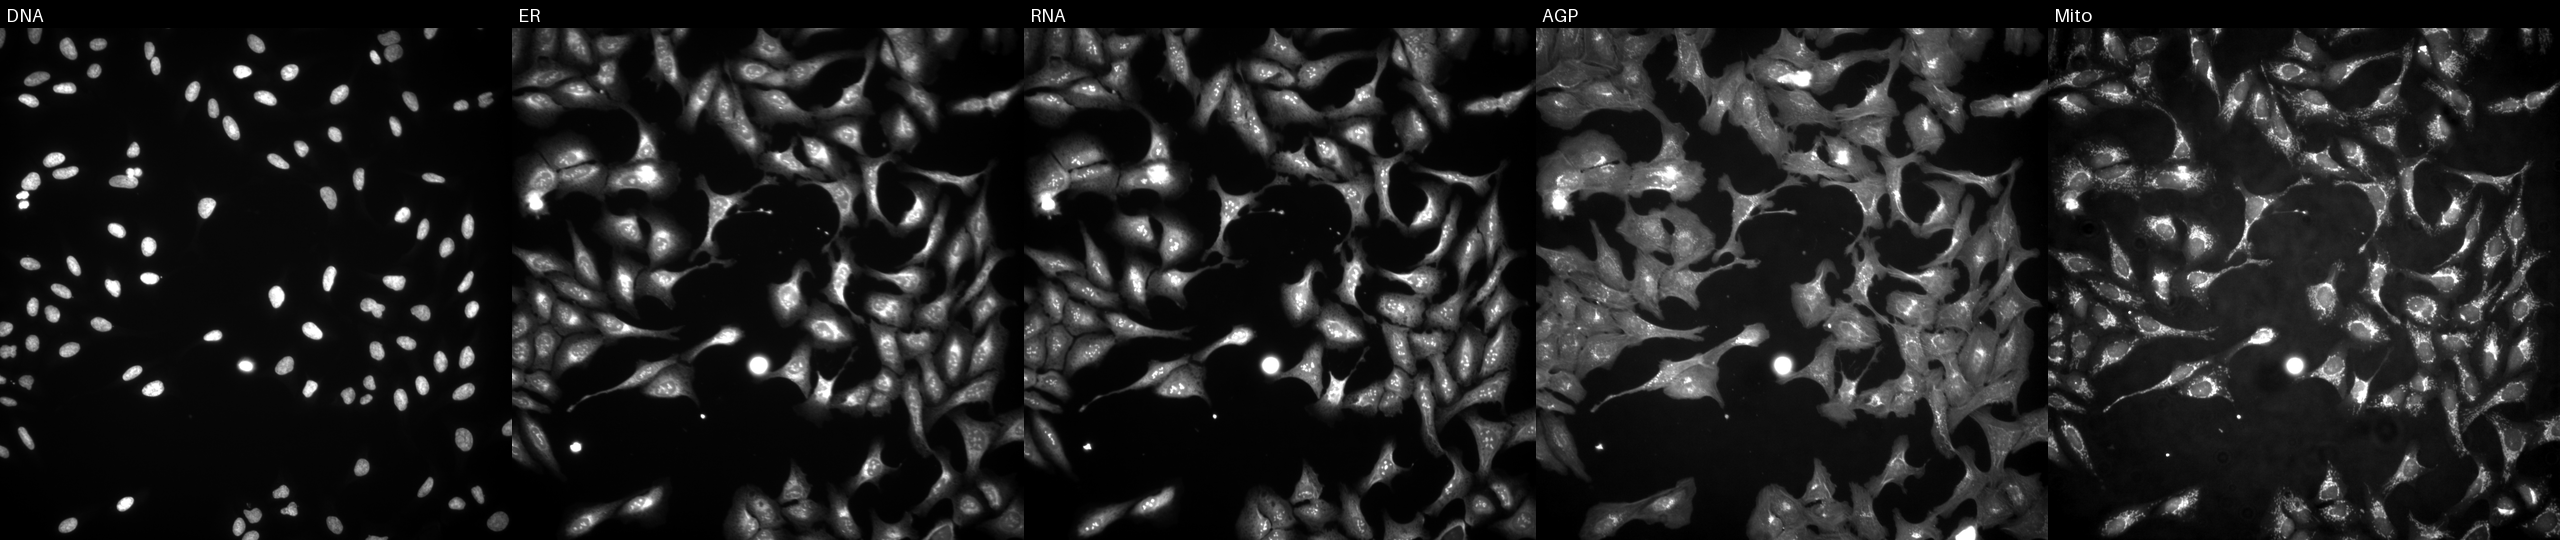
This image strip shows the five Cell Painting channels for a single field of U2OS cells with ECI2 overexpressed (ORF) (JUMP id JCP2022_902287). From left to right: DNA, ER, RNA, AGP, and Mito.